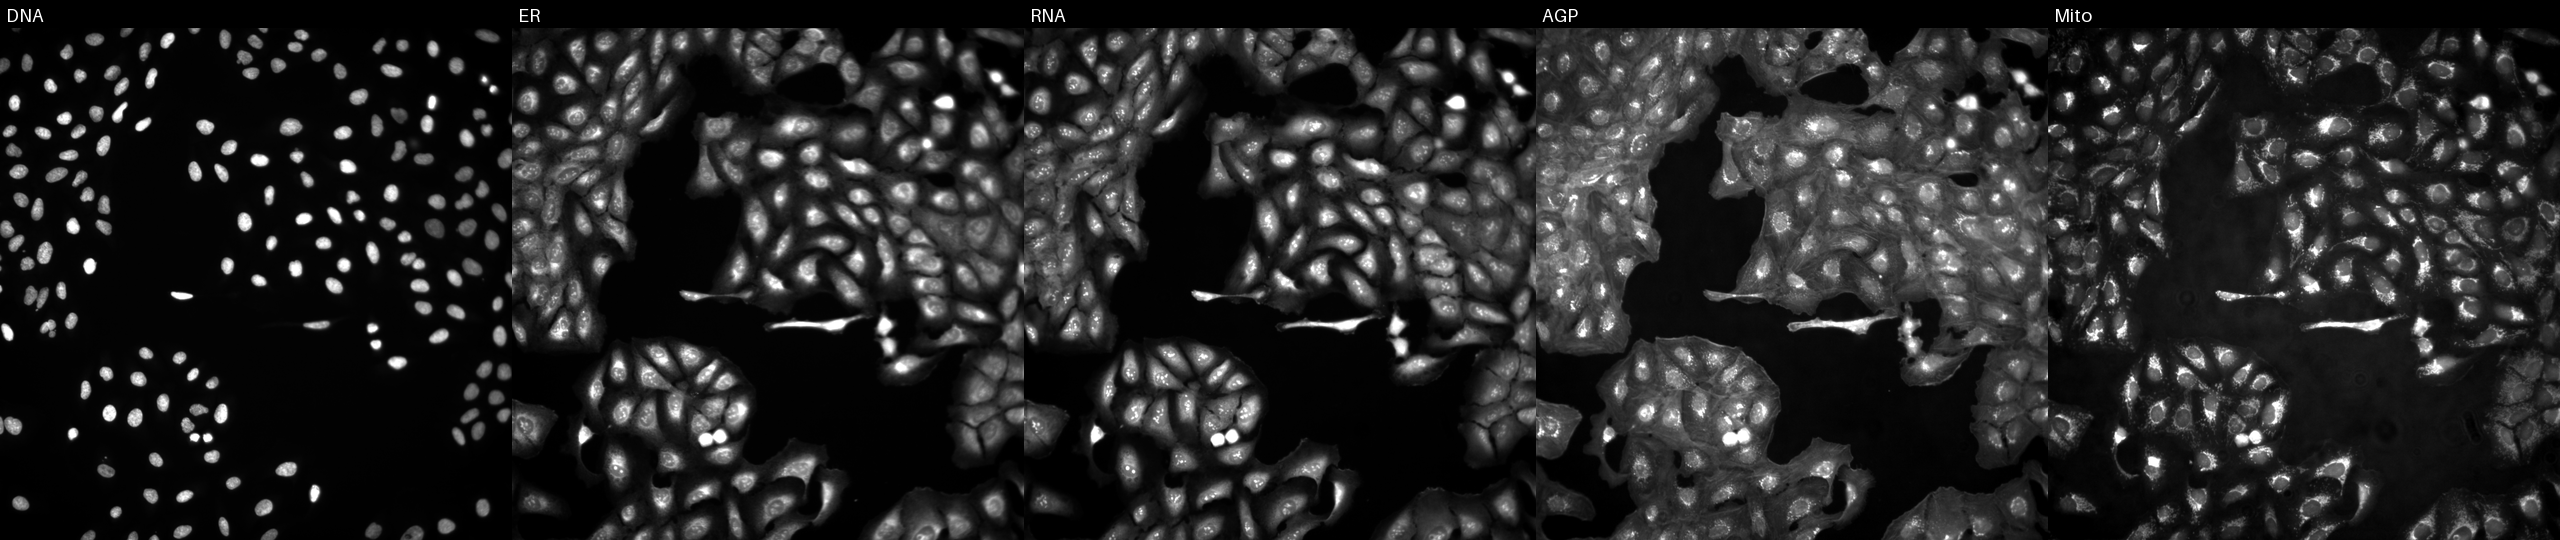
JUMP Cell Painting — ORF plate. U2OS cells untreated (empty-well control). The five panels, left to right, show DNA (nuclei); ER (endoplasmic reticulum); RNA (nucleoli and cytoplasmic RNA); AGP (actin cytoskeleton, Golgi, and plasma membrane); Mito (mitochondria).